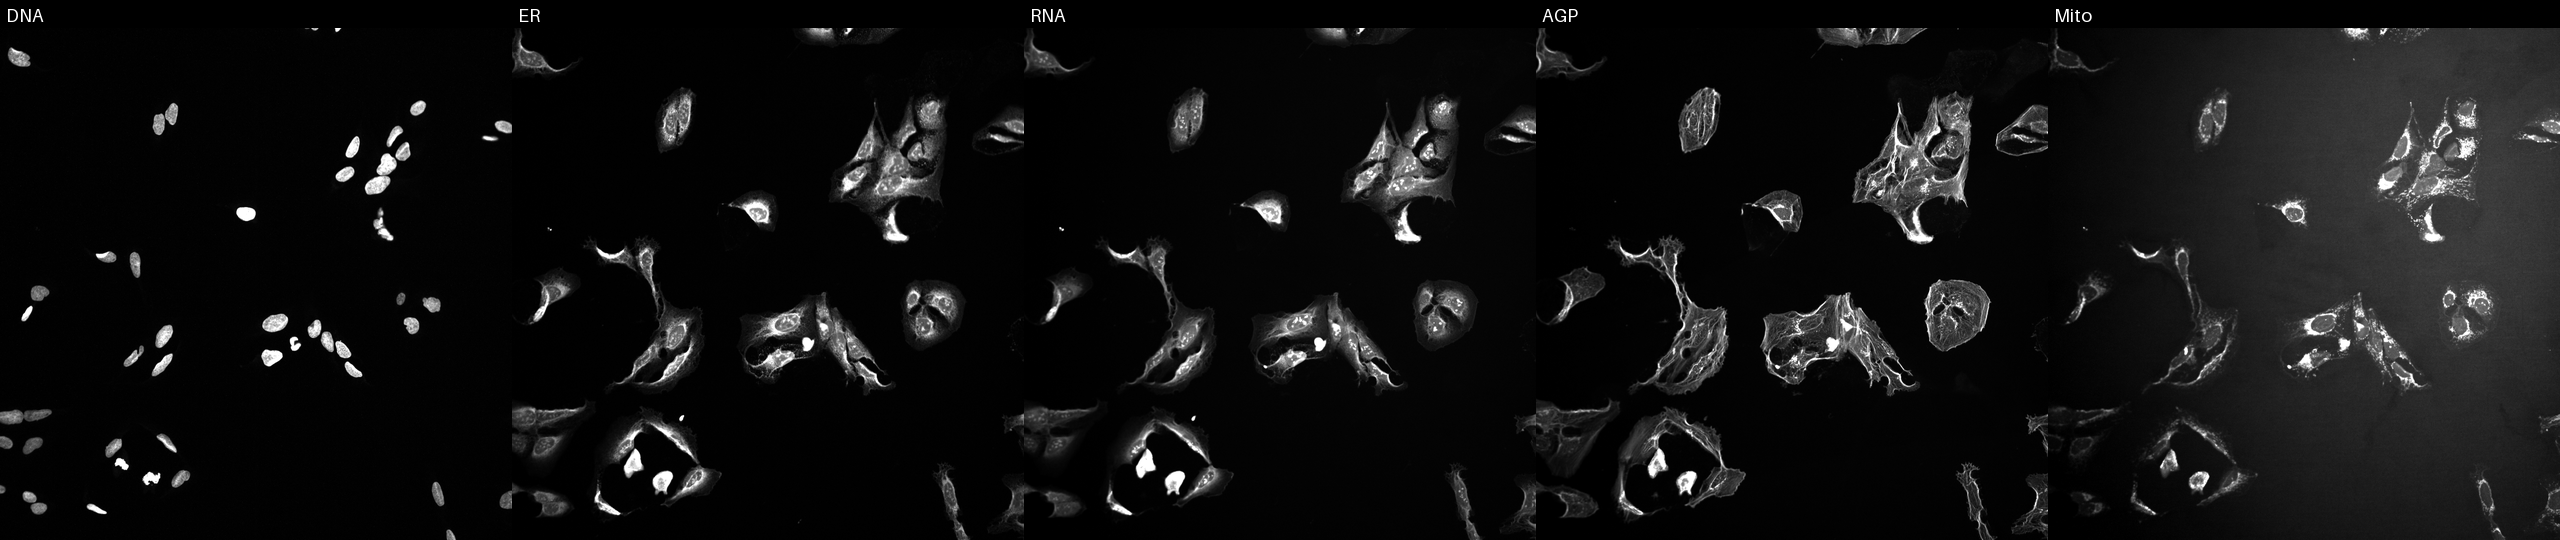
JUMP Cell Painting — TARGET2 plate. U2OS cells treated with a small-molecule compound (InChIKey RAMROQQYRRQPDL-UHFFFAOYSA-N) (JUMP id JCP2022_077089). From left to right: DNA (nuclei); ER (endoplasmic reticulum); RNA (nucleoli and cytoplasmic RNA); AGP (actin cytoskeleton, Golgi, and plasma membrane); Mito (mitochondria). Source 10, plate Dest210727-153003, well C22.